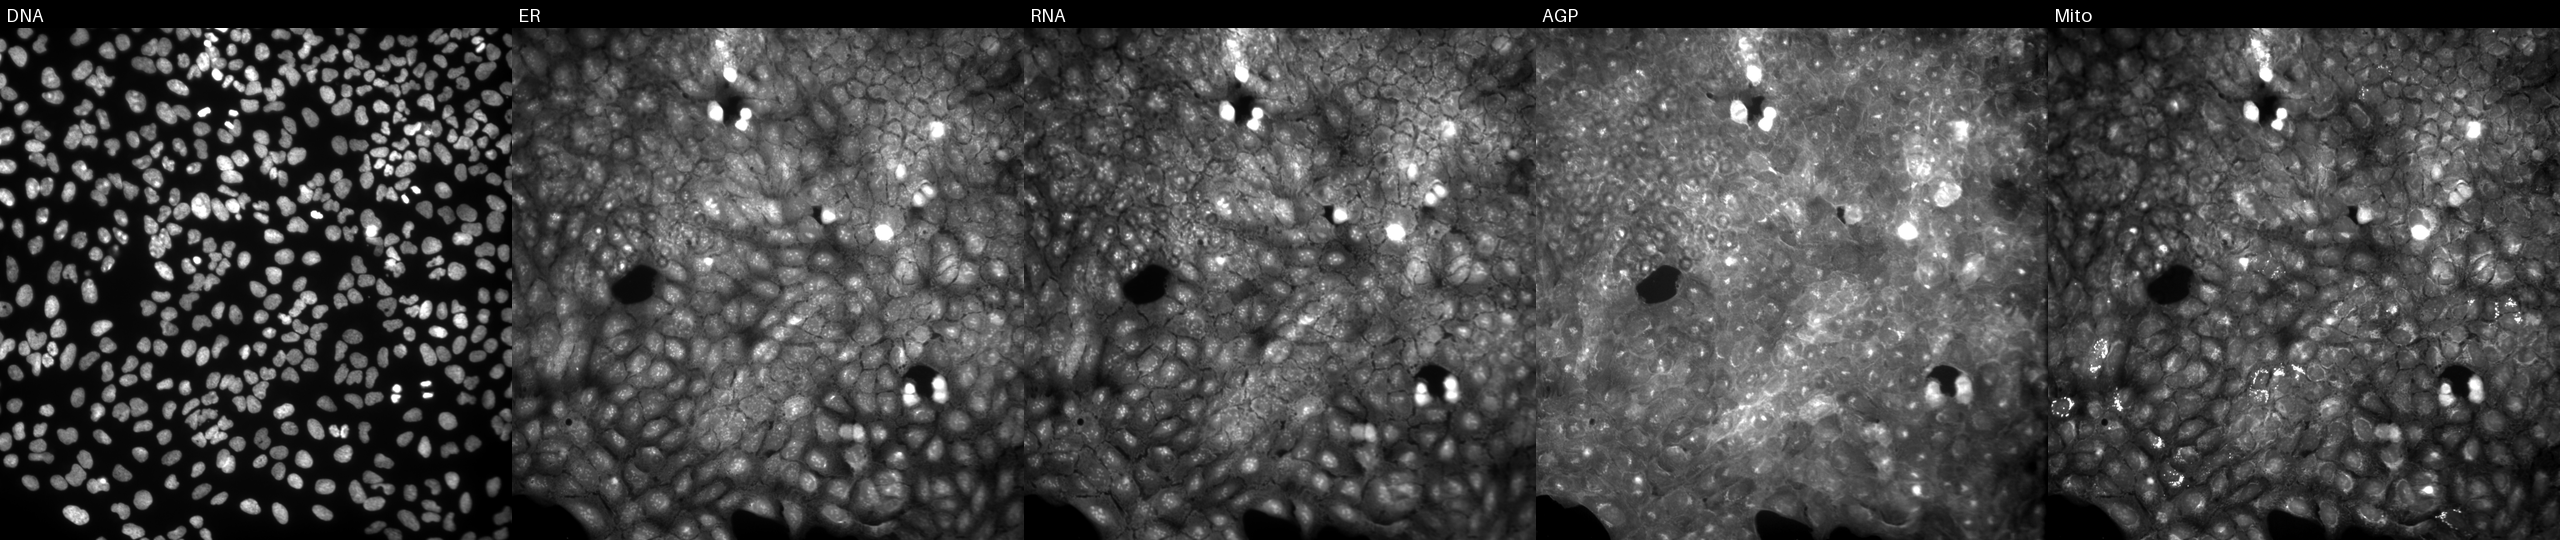
The five panels, left to right, show DNA, ER, RNA, AGP, and Mito. U2OS osteosarcoma cells exposed to a small-molecule compound (InChIKey RGQRYDCBPDEQSA-UHFFFAOYSA-N). Cell Painting assay, JUMP-CP dataset.